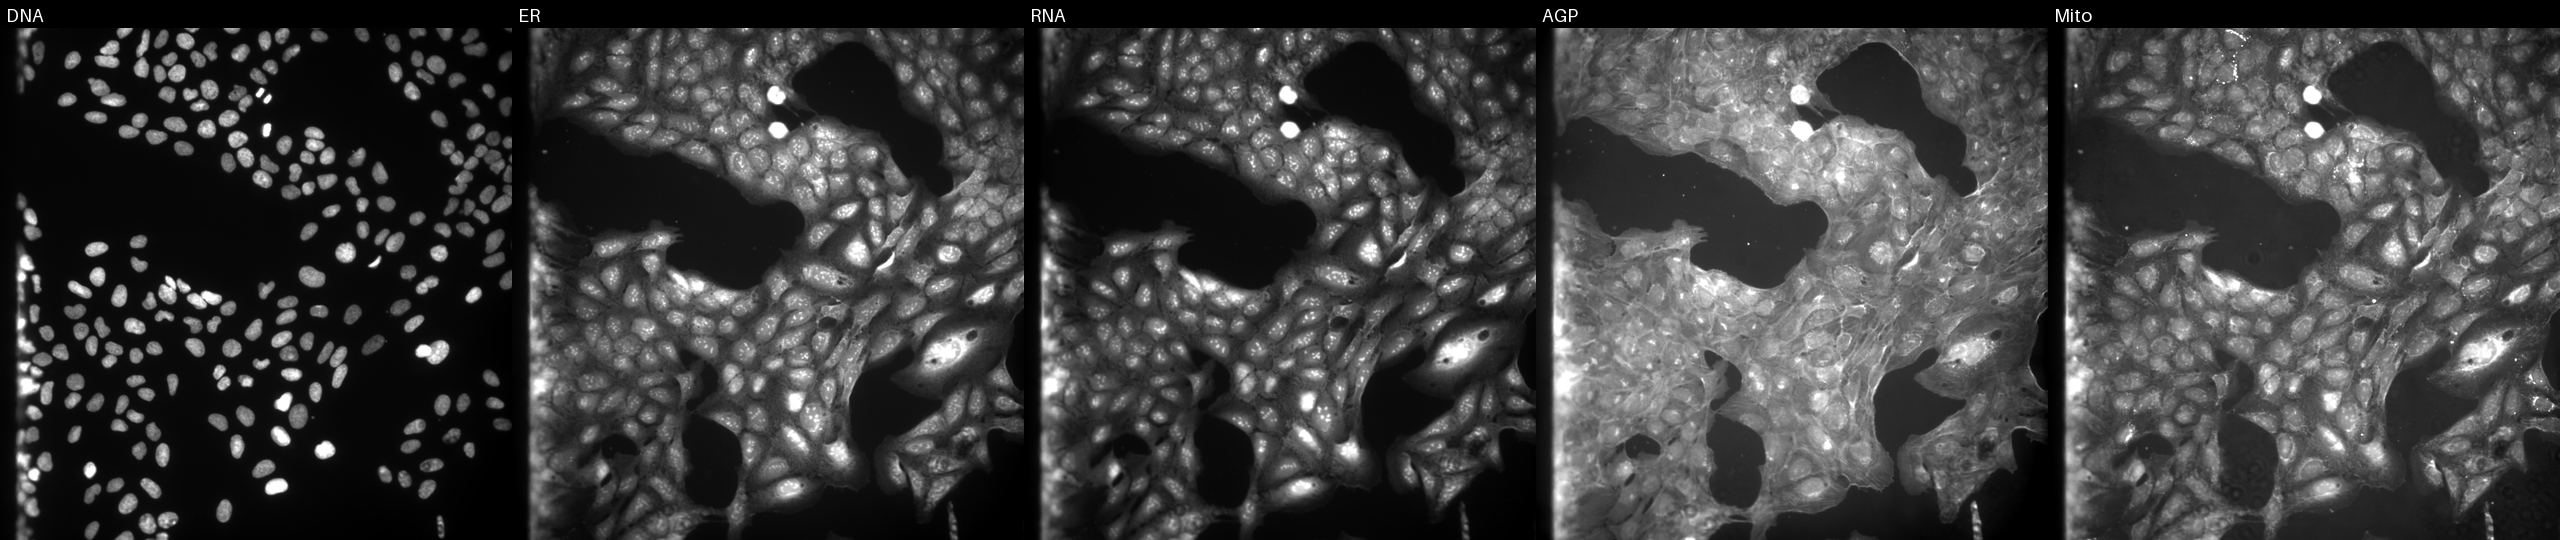
This image strip shows the five Cell Painting channels for a single field of U2OS cells exposed to a small-molecule compound [SMILES: COc1ccc(-c2noc(CCc3ccccc3)n2)cc1] (JUMP id JCP2022_110646). Panels show, left to right, Hoechst 33342, concanavalin A, SYTO 14, phalloidin and WGA, MitoTracker. Source 9, plate GR00003382, well A14.